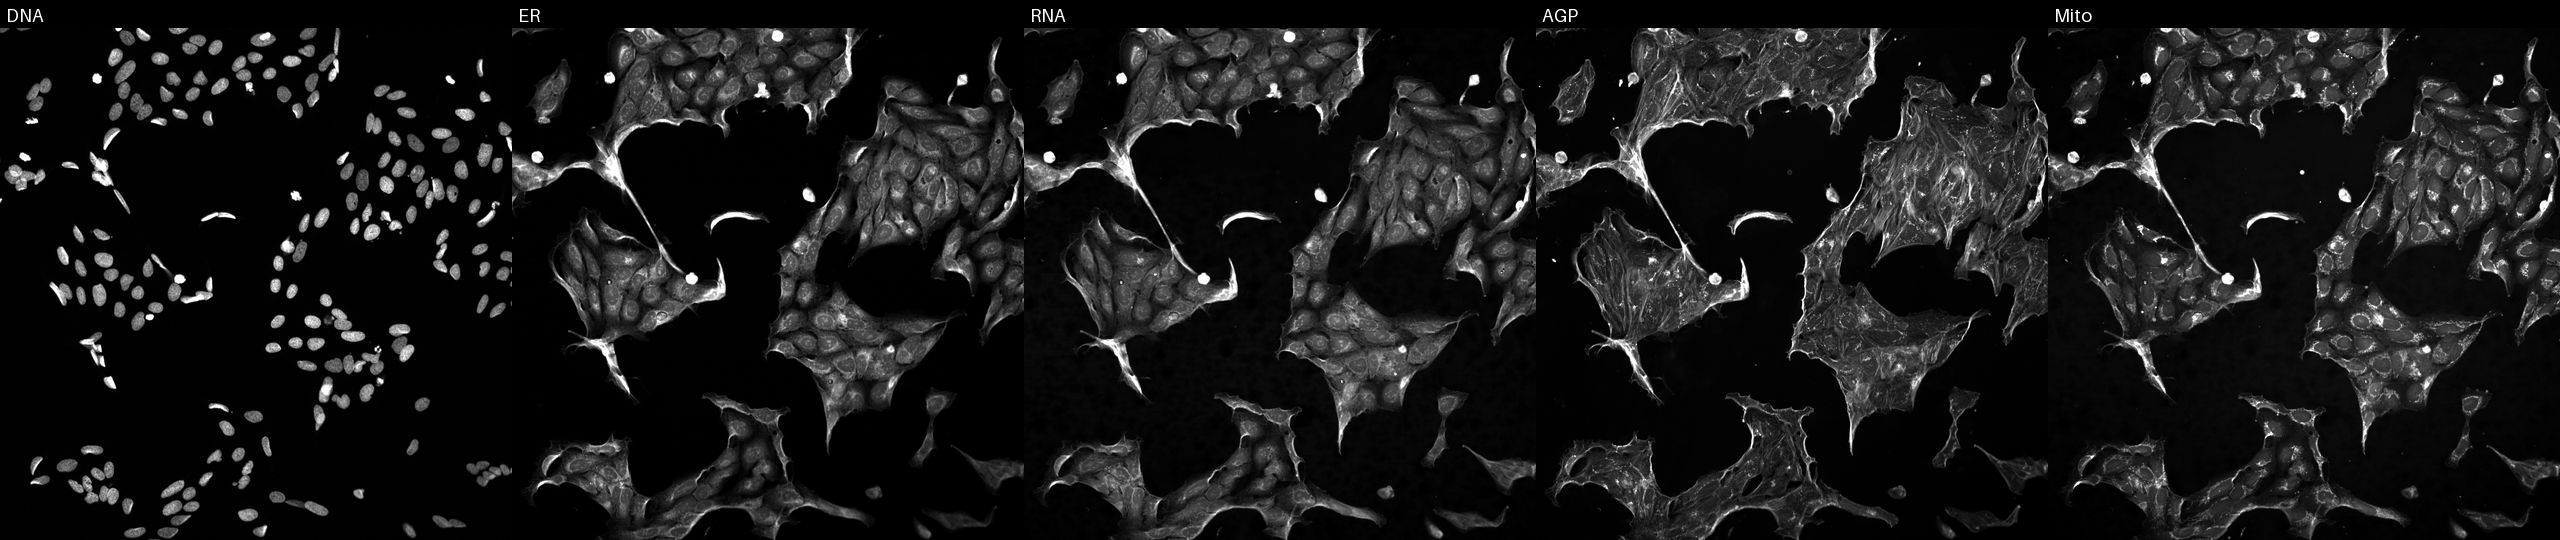
Five-channel Cell Painting image of U2OS cells exposed to a small-molecule compound (InChIKey JOOXLOJCABQBSG-UHFFFAOYSA-N) (JUMP id JCP2022_041139). From left to right: Hoechst 33342, concanavalin A, SYTO 14, phalloidin and WGA, MitoTracker. Source 5, plate ACPJUM051, well M22.